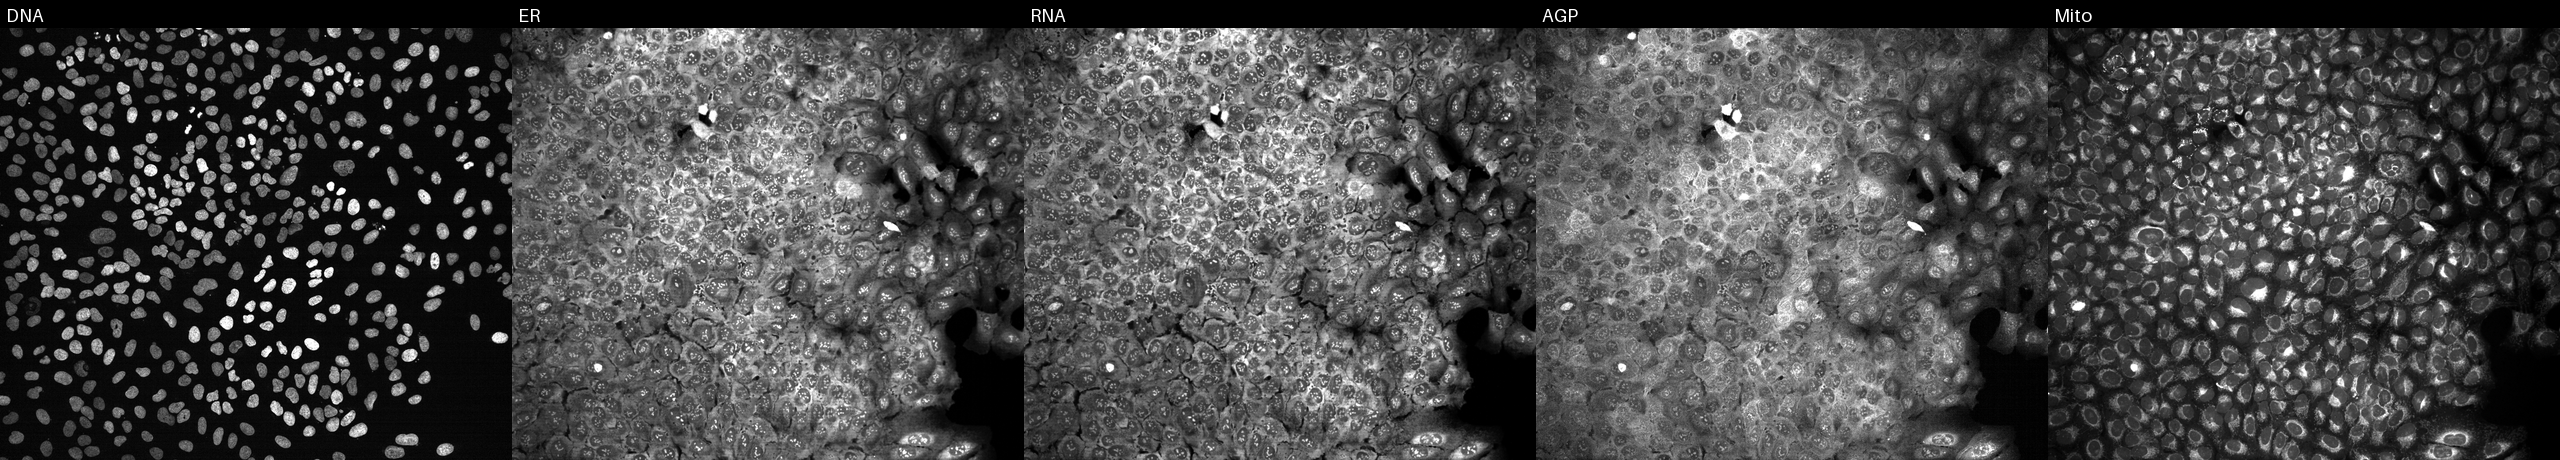
JUMP Cell Painting — CRISPR plate. U2OS cells CRISPR-edited to disrupt SGPL1. Channels (left→right): DNA (nuclei); ER (endoplasmic reticulum); RNA (nucleoli and cytoplasmic RNA); AGP (actin cytoskeleton, Golgi, and plasma membrane); Mito (mitochondria). Source 13, plate CP-CC9-R4-03, well P06.